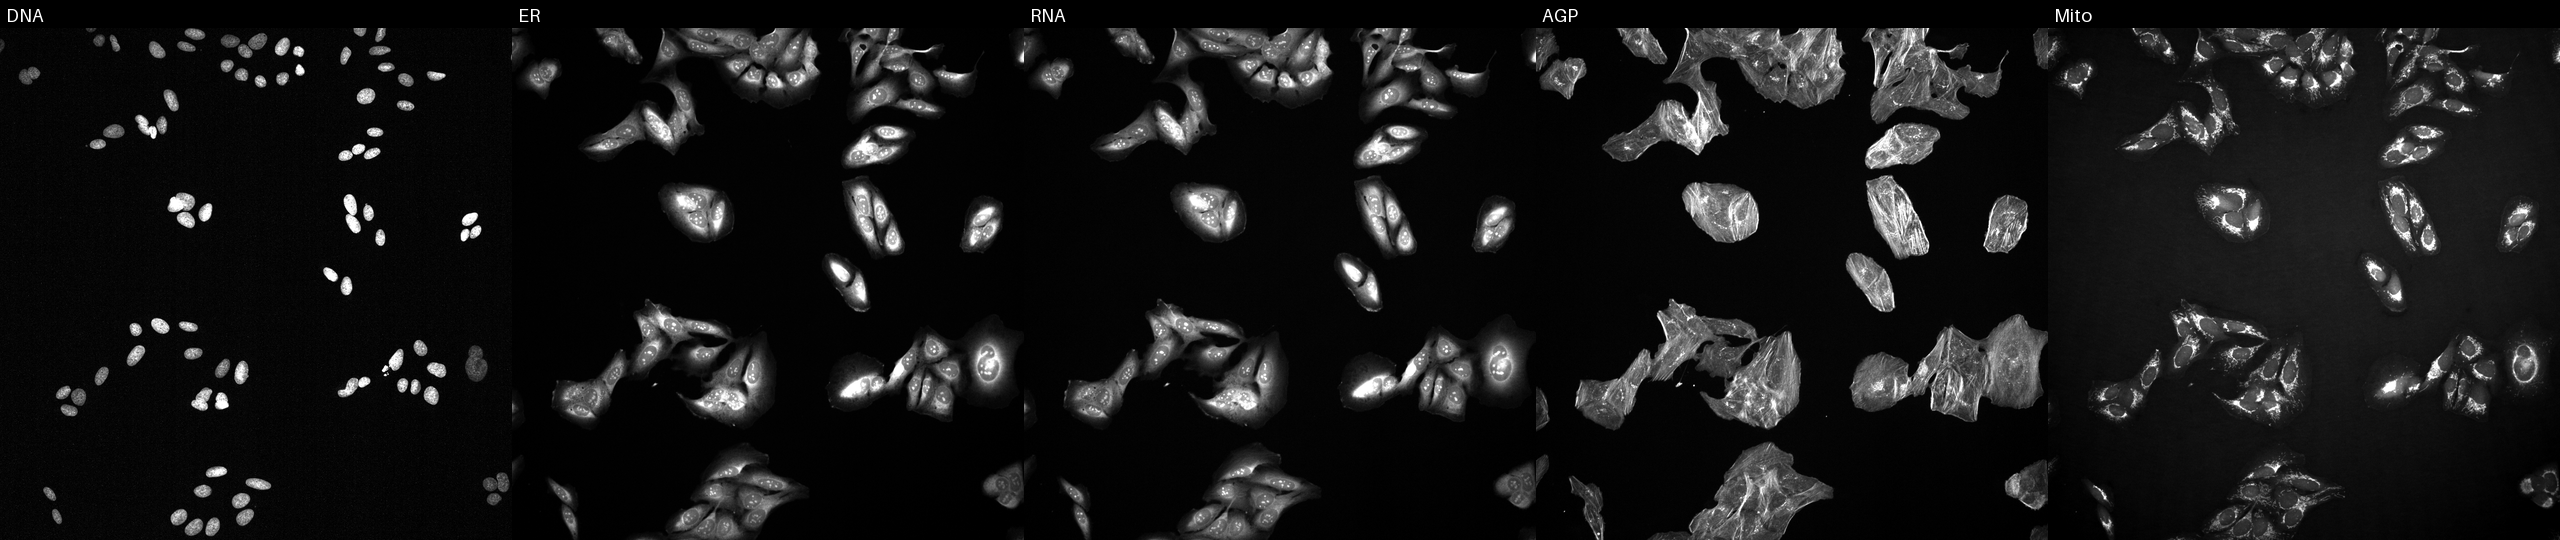
The five panels, left to right, show DNA (nuclei); ER (endoplasmic reticulum); RNA (nucleoli and cytoplasmic RNA); AGP (actin cytoskeleton, Golgi, and plasma membrane); Mito (mitochondria). U2OS osteosarcoma cells exposed to a small-molecule compound (InChIKey WYWHKKSPHMUBEB-UHFFFAOYSA-N) (JUMP id JCP2022_102083). Cell Painting assay, JUMP-CP dataset.